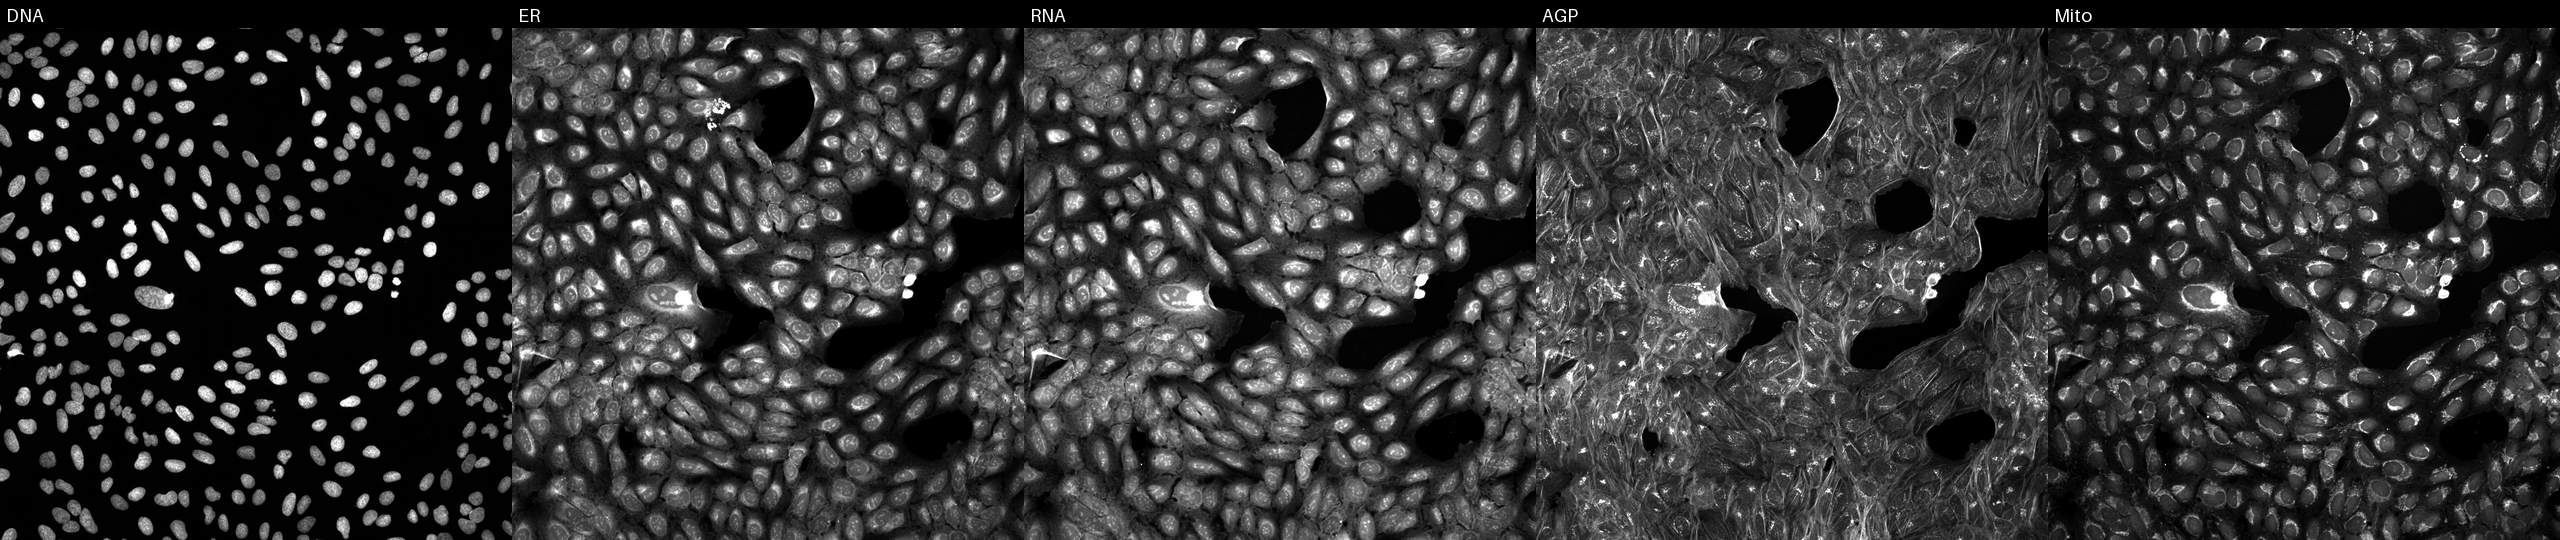
High-content fluorescence microscopy (Cell Painting). Cell line: U2OS. Perturbation: exposed to a small-molecule compound (InChIKey PFHDWRIVDDIFRP-UHFFFAOYSA-N) [SMILES: CCC(CC)n1ccc2c(C(=O)NCc3c(C)cc(C)[nH]c3=O)cc(C#N)cc21] (JUMP id JCP2022_068238). From left to right: DNA (nuclei); ER (endoplasmic reticulum); RNA (nucleoli and cytoplasmic RNA); AGP (actin cytoskeleton, Golgi, and plasma membrane); Mito (mitochondria). Source 5, plate ACPJUM051, well F07.